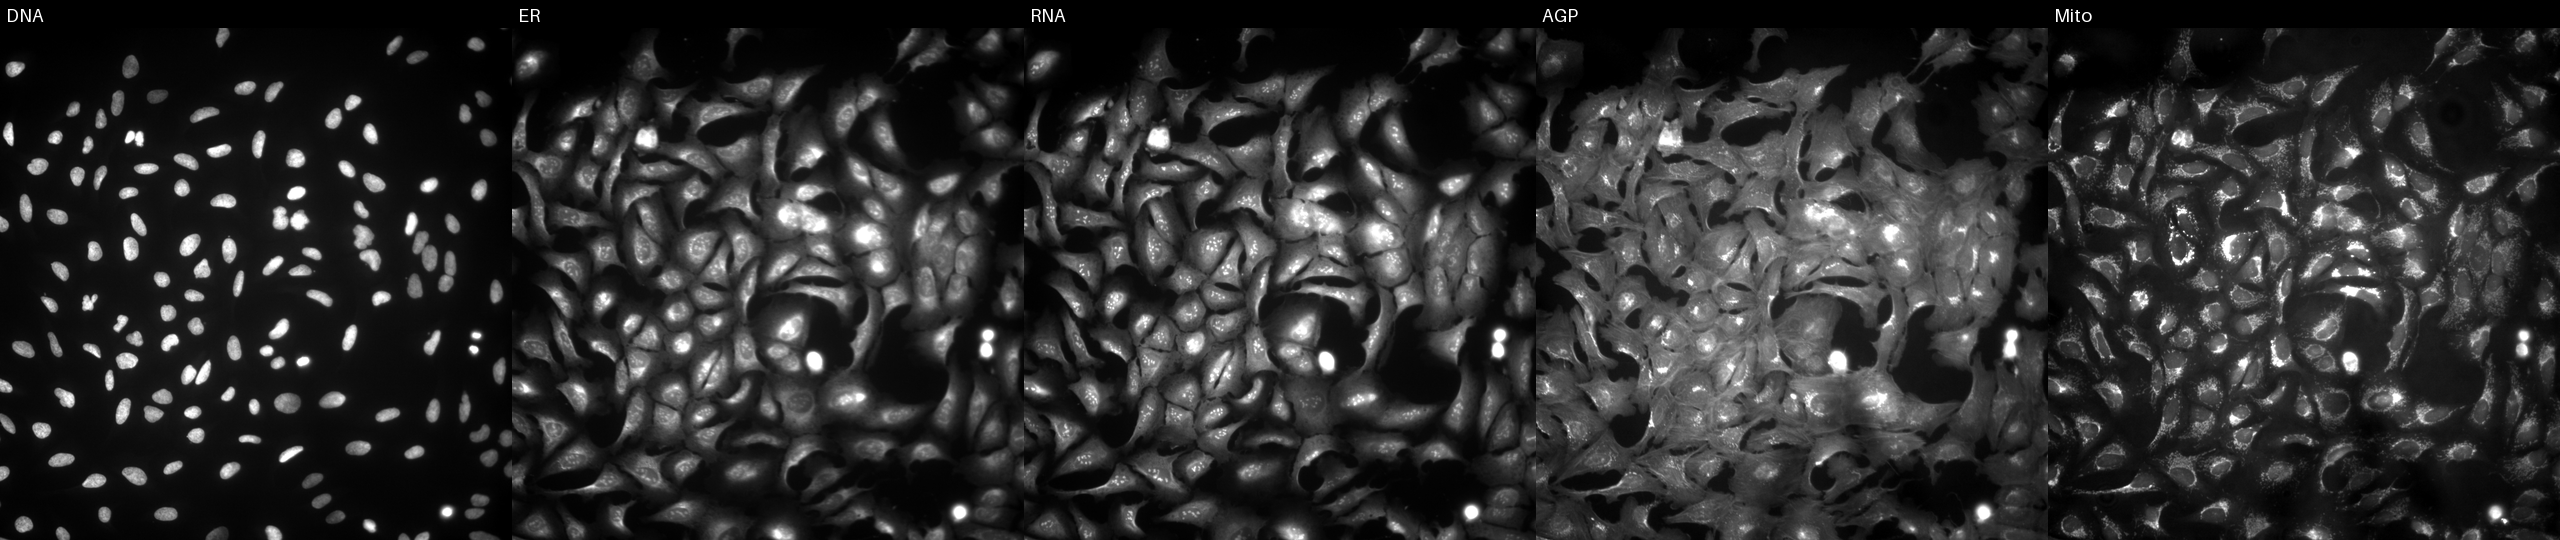
JUMP Cell Painting — ORF plate. U2OS cells untreated (empty-well control) (JUMP id JCP2022_999999). From left to right: DNA (nuclei); ER (endoplasmic reticulum); RNA (nucleoli and cytoplasmic RNA); AGP (actin cytoskeleton, Golgi, and plasma membrane); Mito (mitochondria). Source 4, plate BR00123506, well P22.